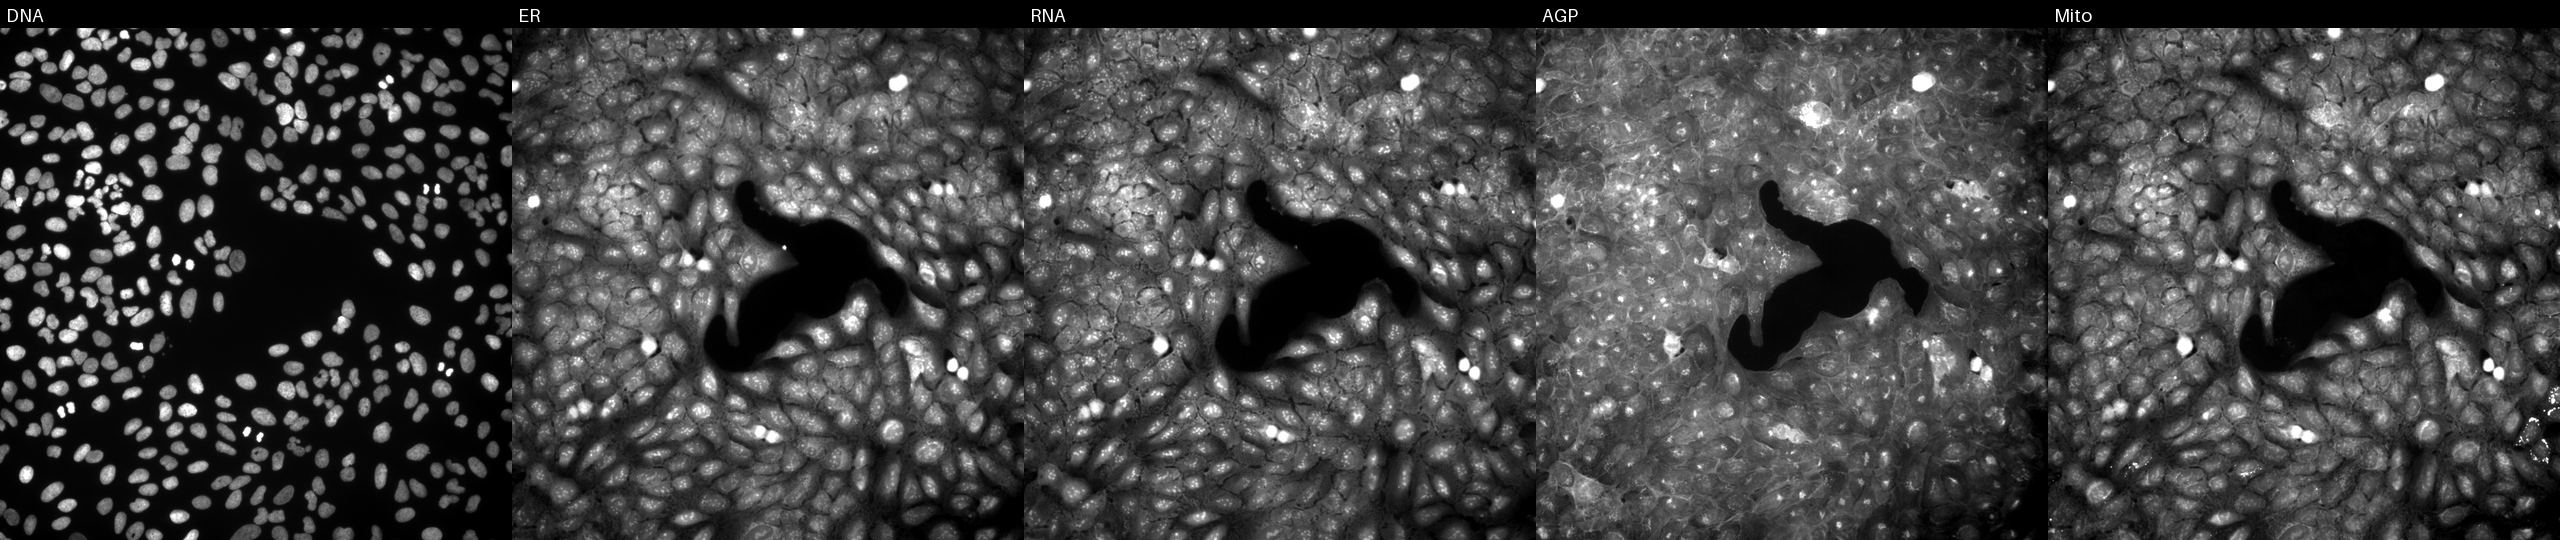
JUMP Cell Painting — COMPOUND plate. U2OS cells exposed to a small-molecule compound. Panels show, left to right, DNA, ER, RNA, AGP, and Mito. Source 9, plate GR00003381, well L31.